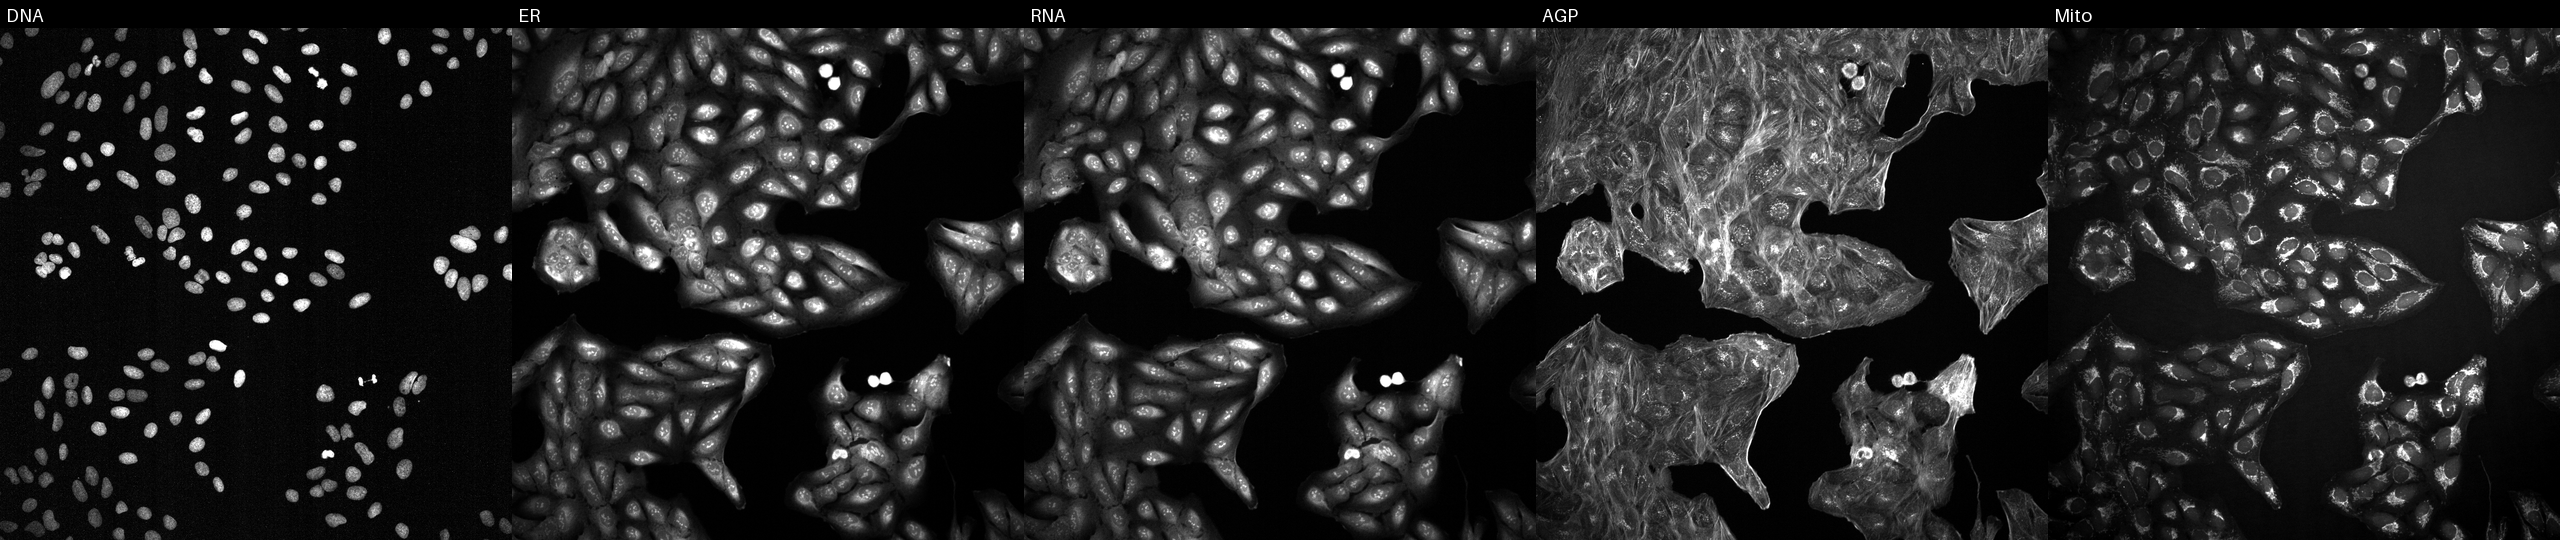
The five panels, left to right, show DNA (nuclei); ER (endoplasmic reticulum); RNA (nucleoli and cytoplasmic RNA); AGP (actin cytoskeleton, Golgi, and plasma membrane); Mito (mitochondria). U2OS osteosarcoma cells exposed to DMSO alone as a negative control (JUMP id JCP2022_033924). Cell Painting assay, JUMP-CP dataset.